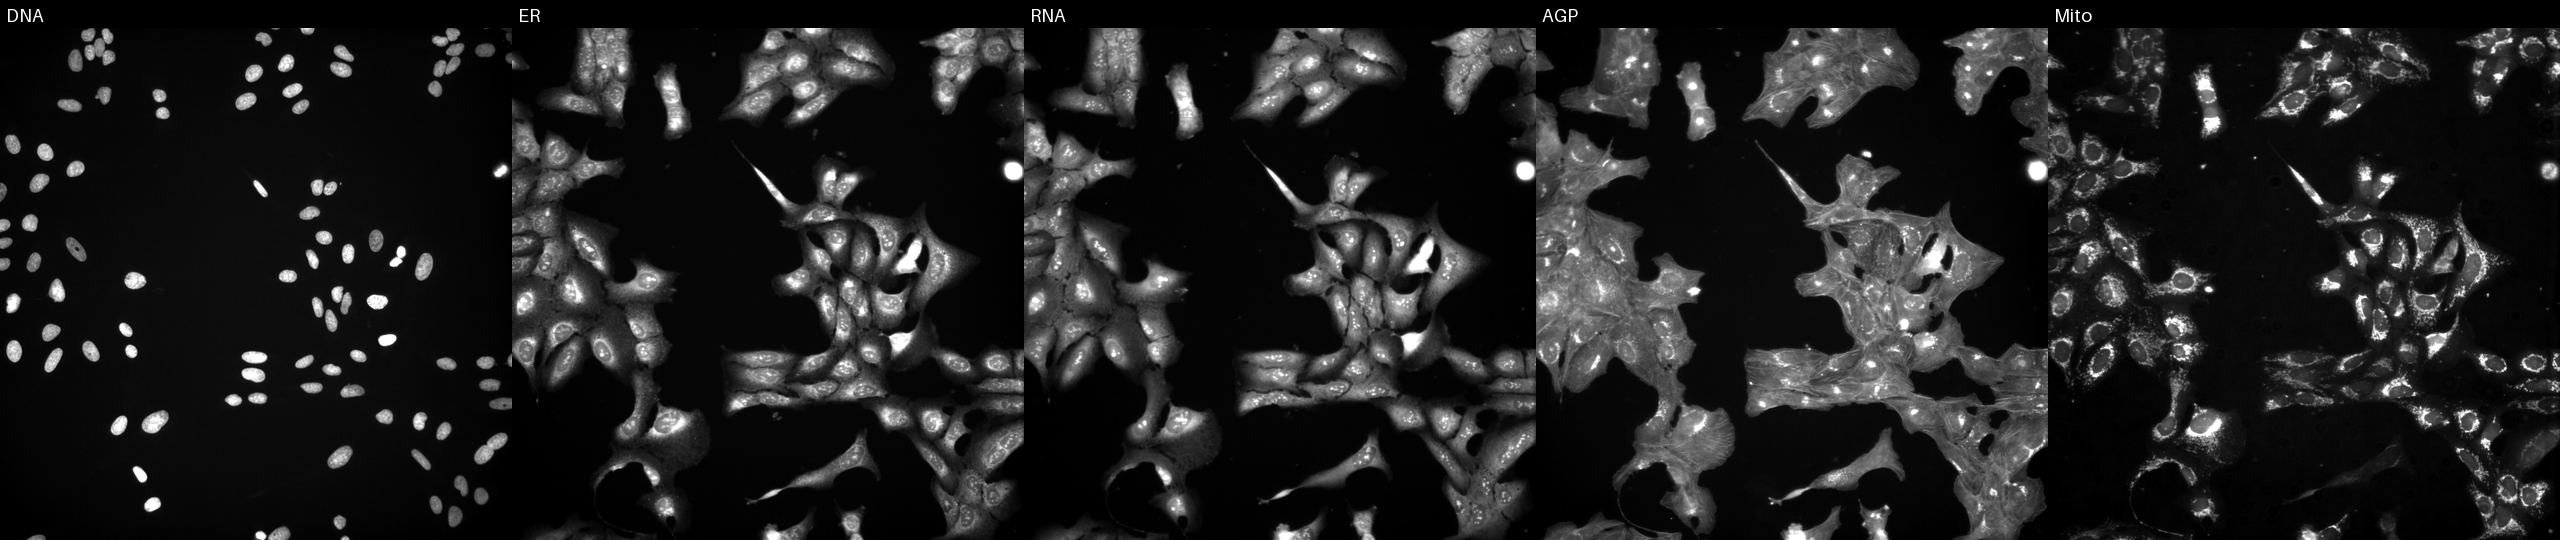
Five-channel Cell Painting image of U2OS cells treated with a small-molecule compound (InChIKey KMZFIVKQSIVDCT-UHFFFAOYSA-N). Channels (left→right): Hoechst 33342, concanavalin A, SYTO 14, phalloidin and WGA, MitoTracker.